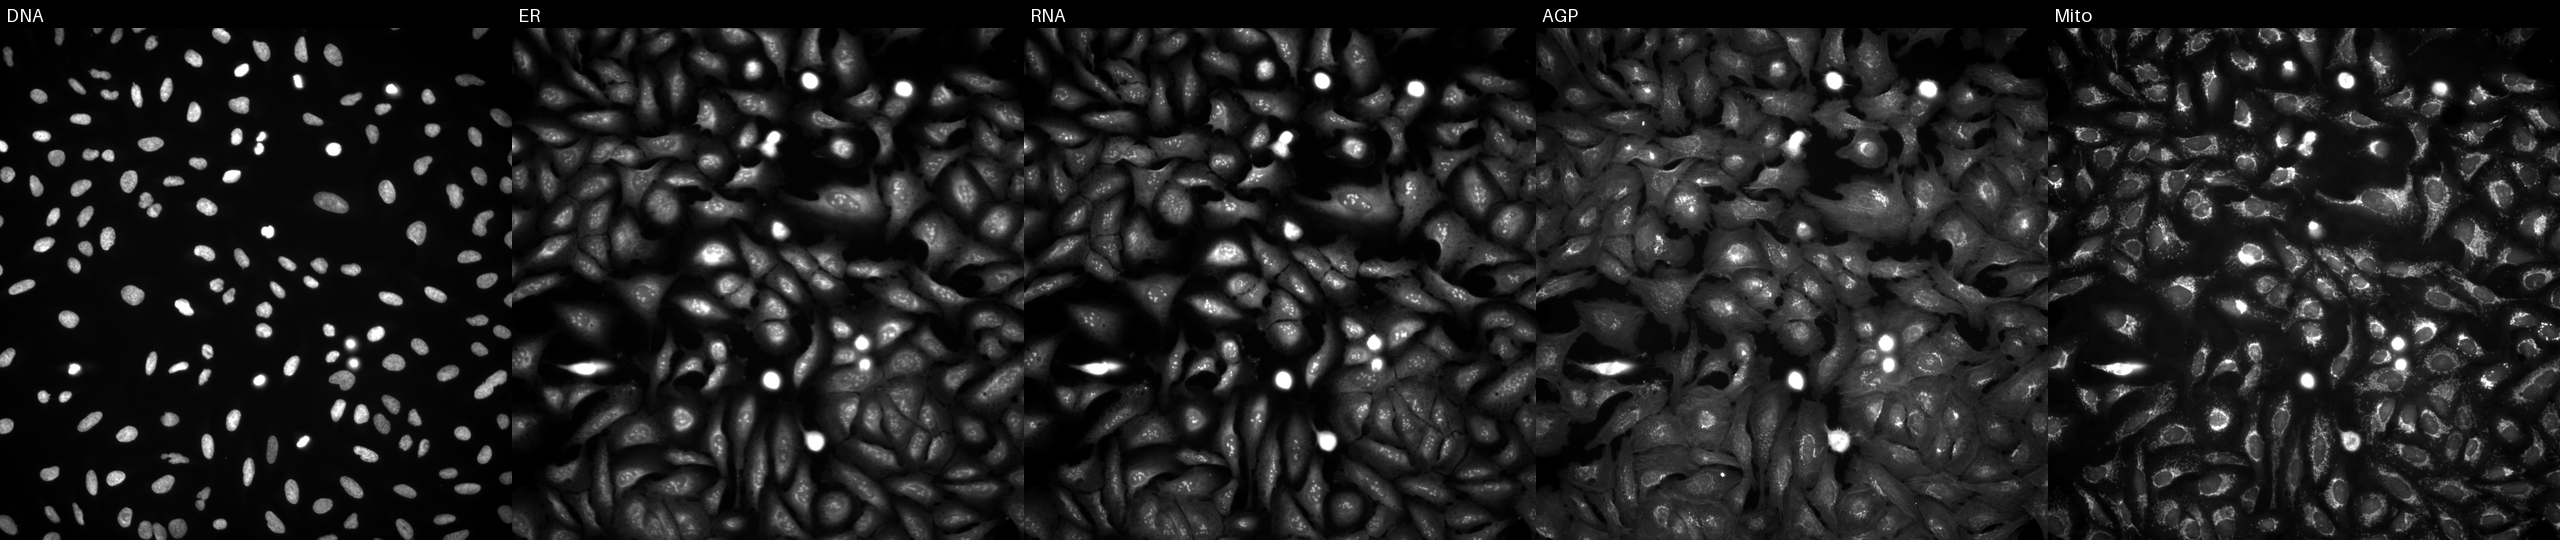
This image strip shows the five Cell Painting channels for a single field of U2OS cells overexpressing ACTN2 via ORF transduction (JUMP id JCP2022_900015). Panels show, left to right, Hoechst 33342, concanavalin A, SYTO 14, phalloidin and WGA, MitoTracker. Source 4, plate BR00124787, well P09.